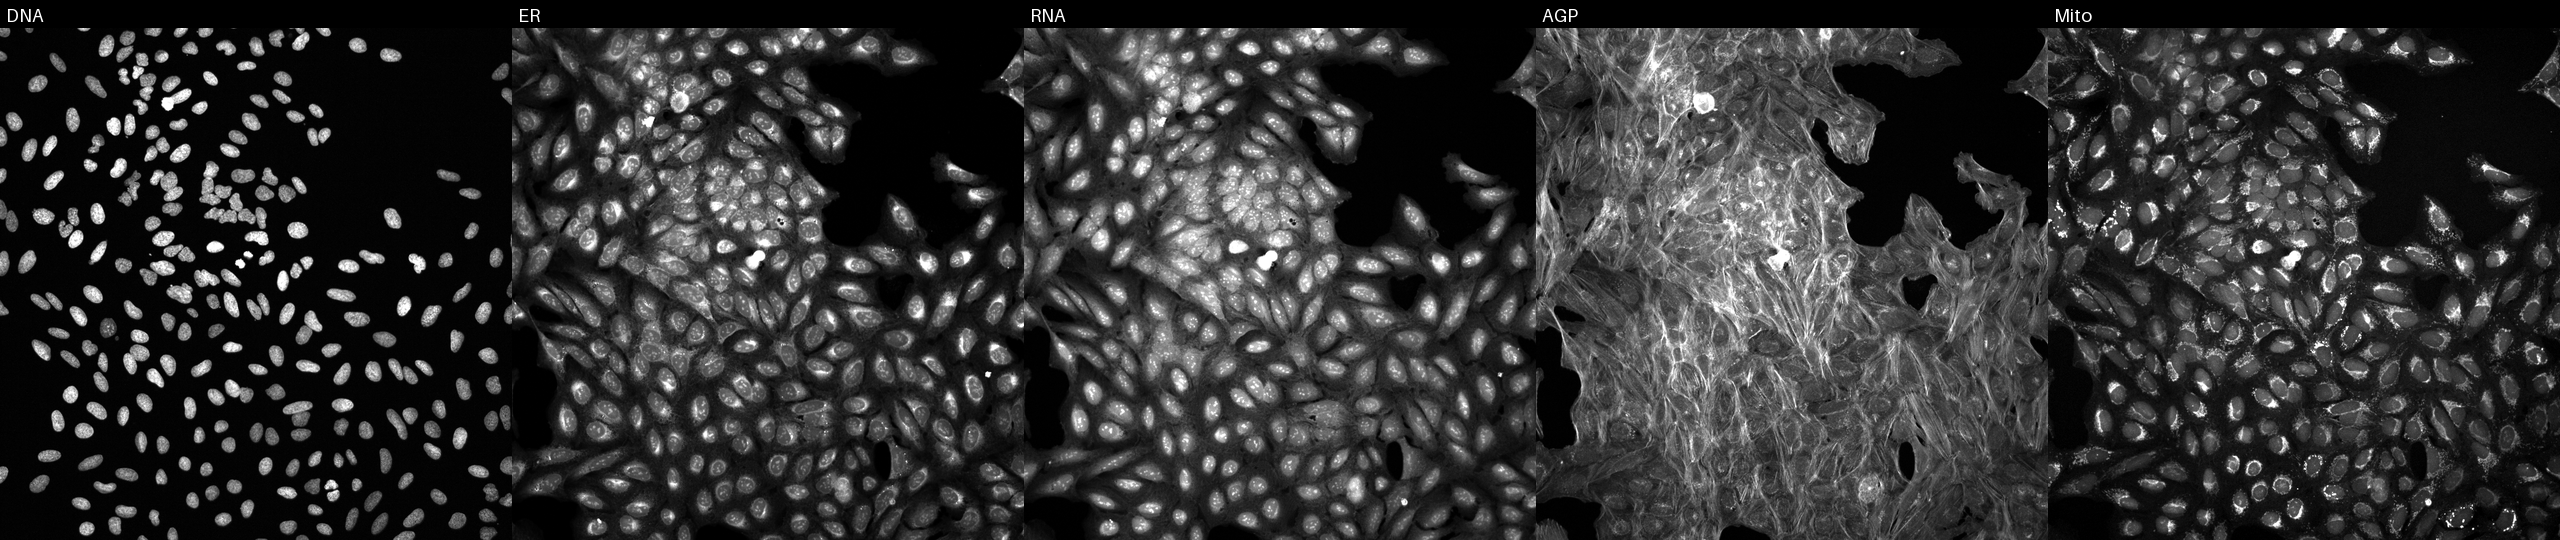
High-content fluorescence microscopy (Cell Painting). Cell line: U2OS. Perturbation: exposed to DMSO alone as a negative control (JUMP id JCP2022_033924). From left to right: Hoechst 33342, concanavalin A, SYTO 14, phalloidin and WGA, MitoTracker.